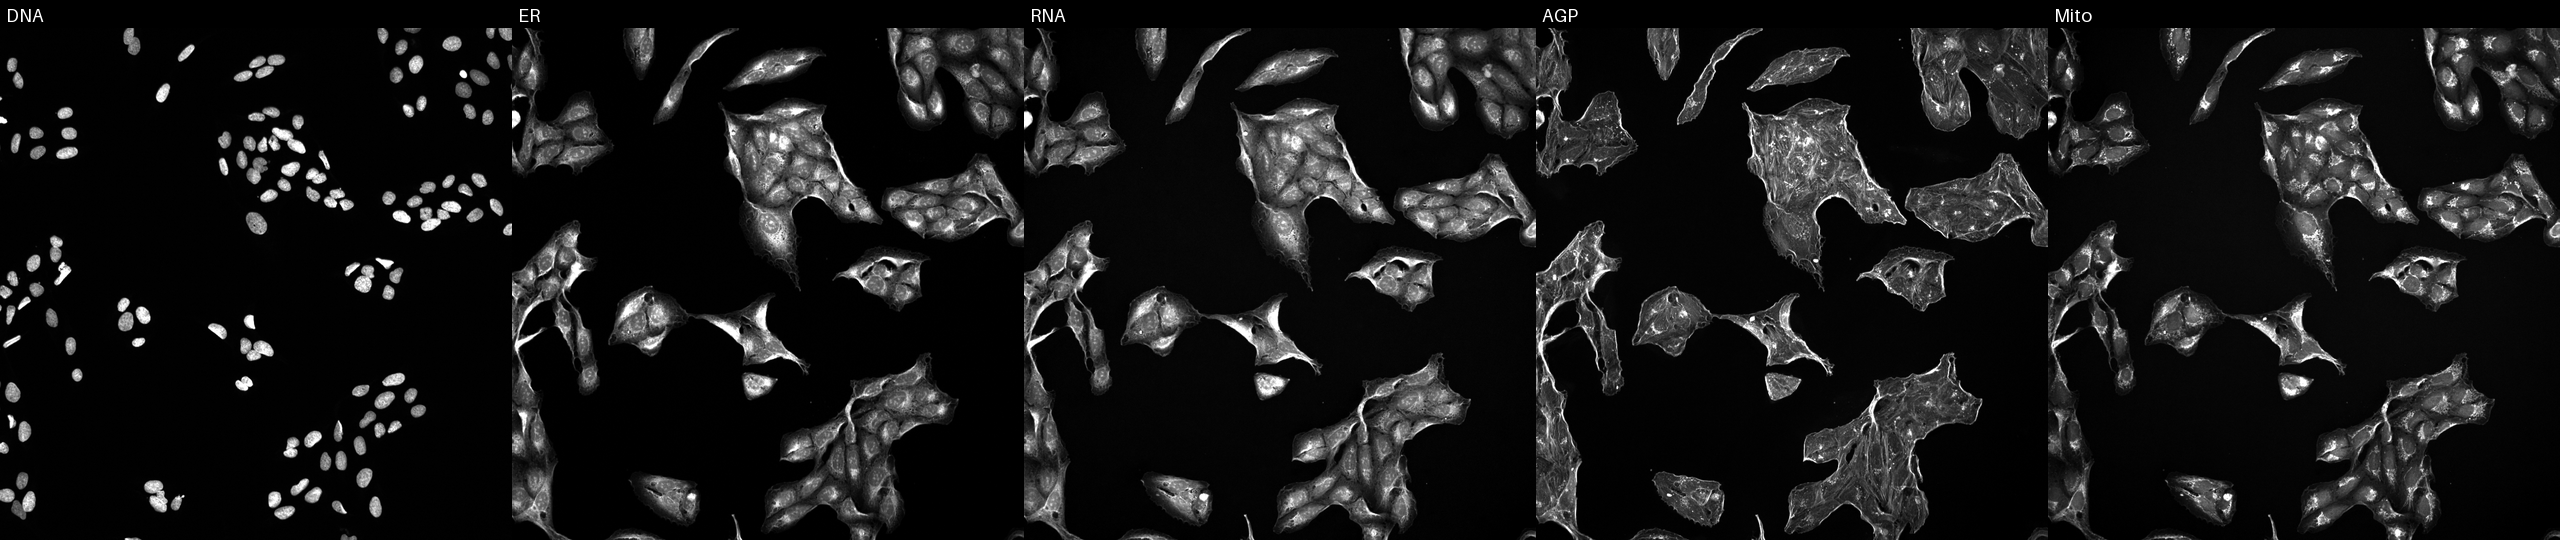
Channels (left→right): DNA, ER, RNA, AGP, and Mito. U2OS osteosarcoma cells exposed to a small-molecule compound (InChIKey VERWOWGGCGHDQE-UHFFFAOYSA-N) (JUMP id JCP2022_093480). Cell Painting assay, JUMP-CP dataset.